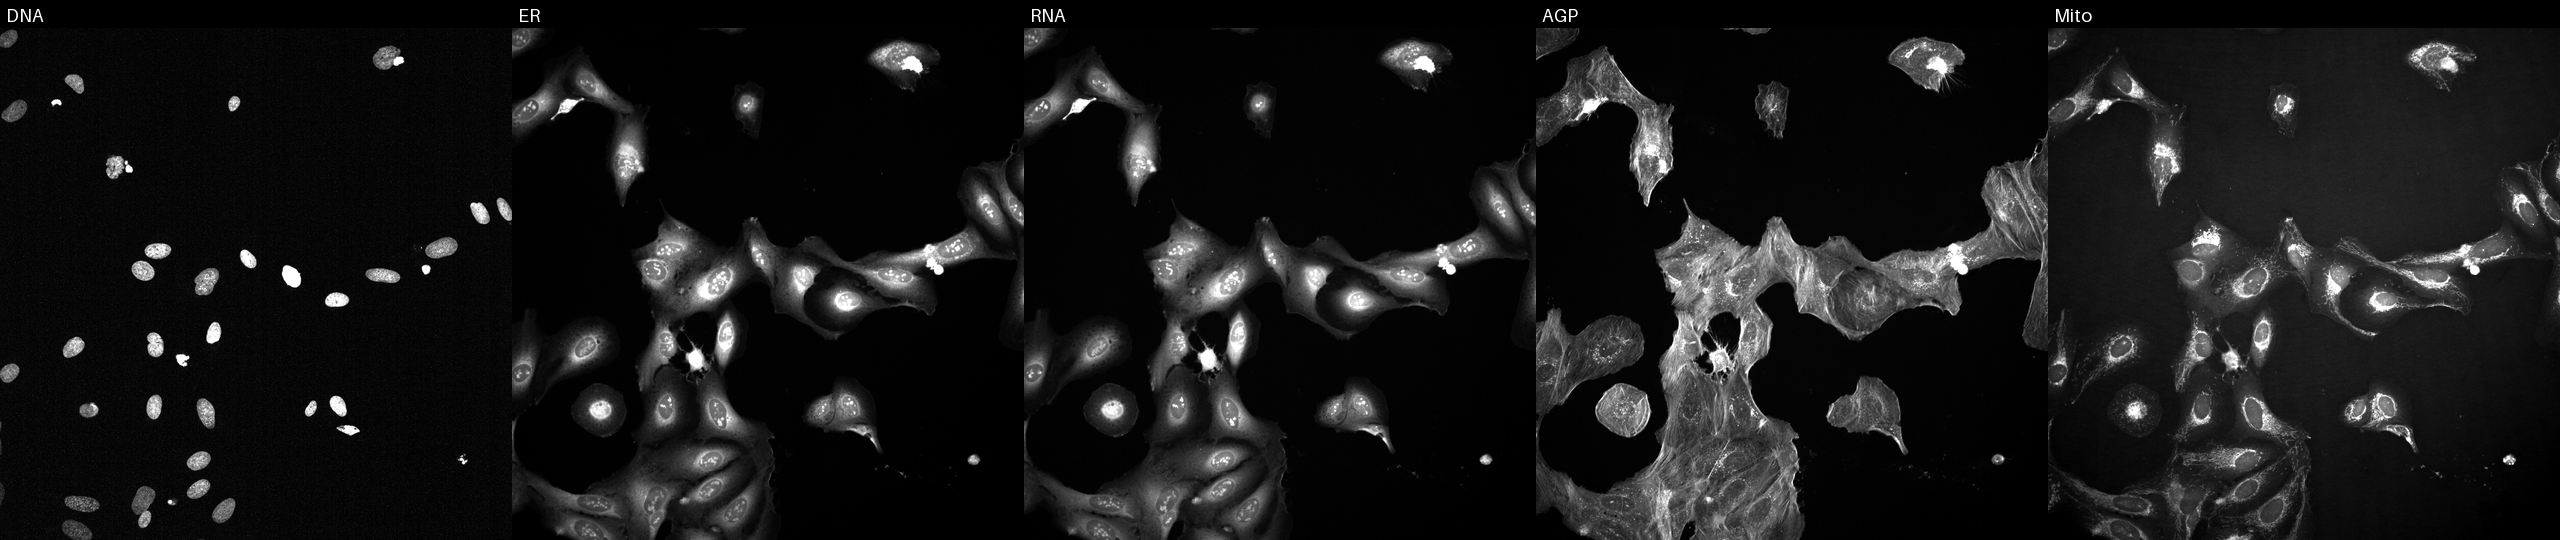
Five-channel Cell Painting image of U2OS cells perturbed with a small-molecule compound (InChIKey GQXSULRYFDAMOO-UHFFFAOYSA-N). Channels (left→right): DNA, ER, RNA, AGP, and Mito.